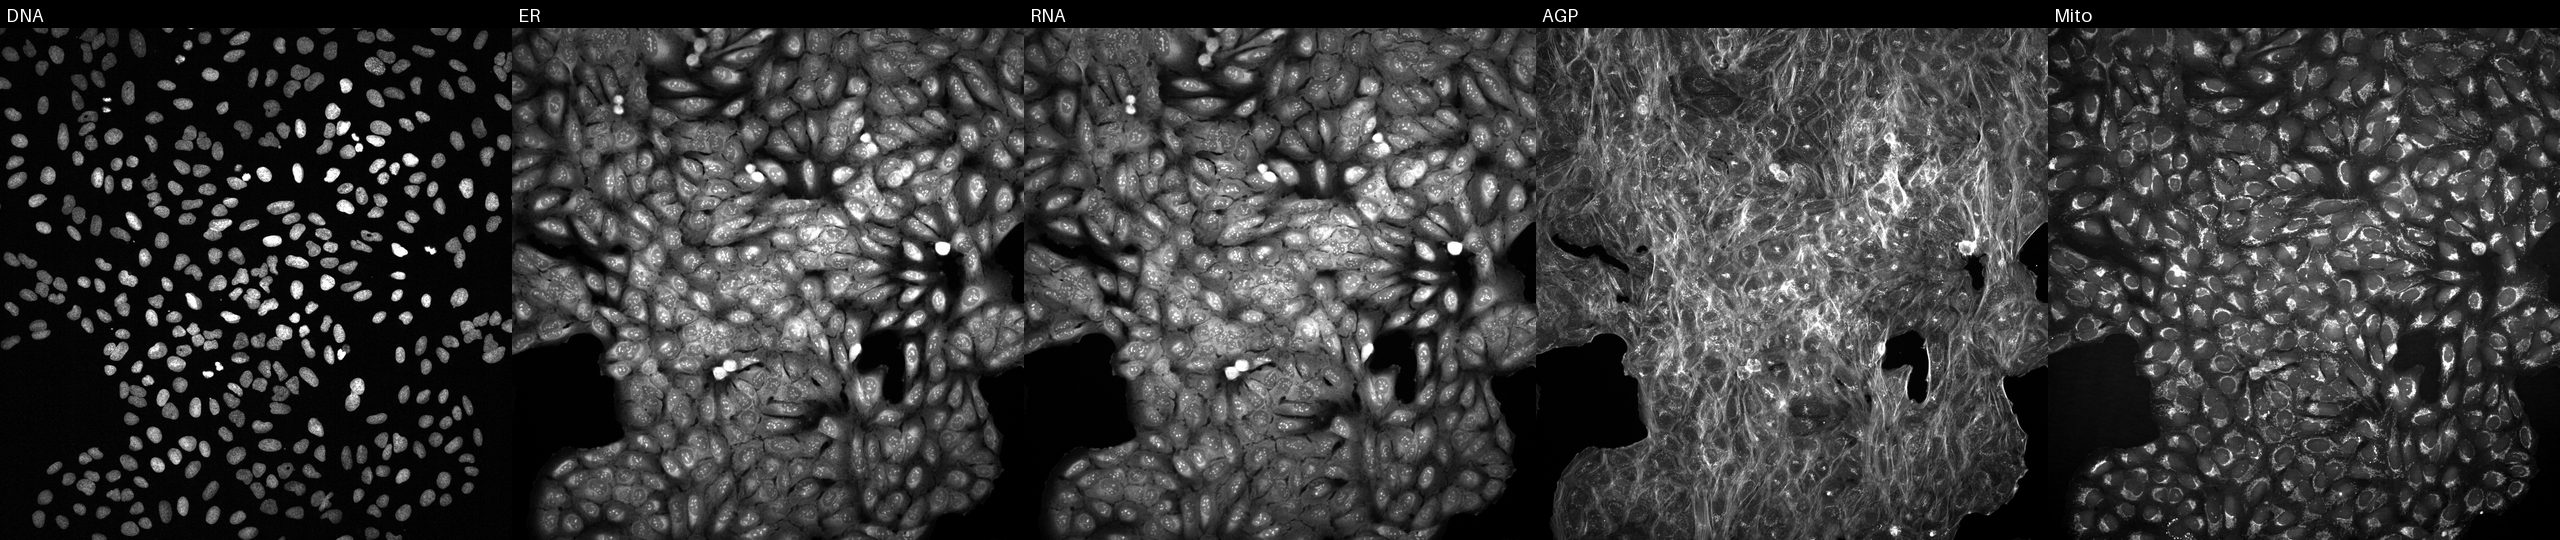
High-content fluorescence microscopy (Cell Painting). Cell line: U2OS. Perturbation: perturbed with a small-molecule compound (InChIKey IKQSYXQVIURFBL-UHFFFAOYSA-N). Channels (left→right): DNA (nuclei); ER (endoplasmic reticulum); RNA (nucleoli and cytoplasmic RNA); AGP (actin cytoskeleton, Golgi, and plasma membrane); Mito (mitochondria).